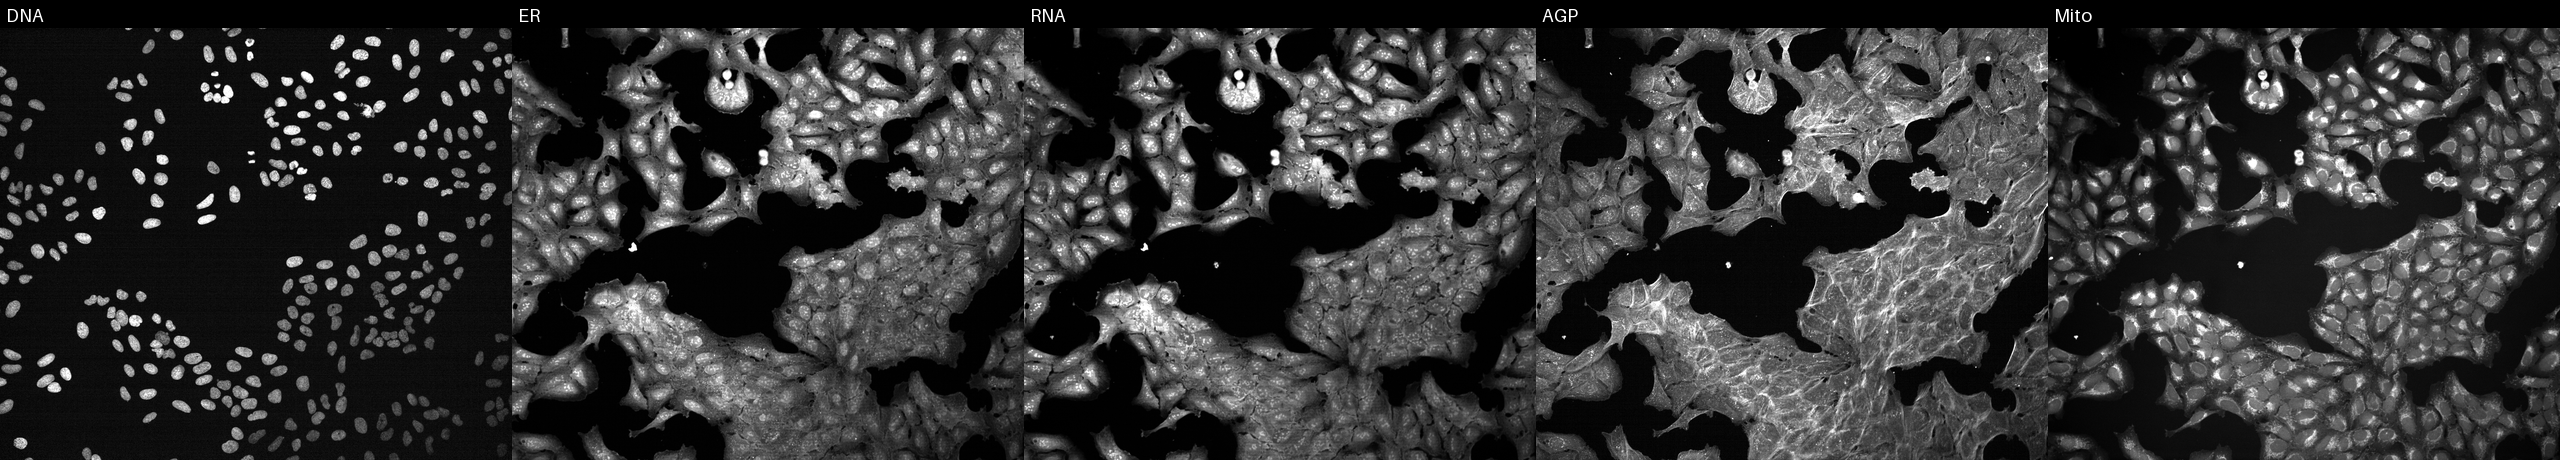
JUMP Cell Painting — TARGET2 plate. U2OS cells exposed to DMSO alone as a negative control. Channels (left→right): DNA (nuclei); ER (endoplasmic reticulum); RNA (nucleoli and cytoplasmic RNA); AGP (actin cytoskeleton, Golgi, and plasma membrane); Mito (mitochondria). Source 7, plate CP3-SC1-25, well N20.